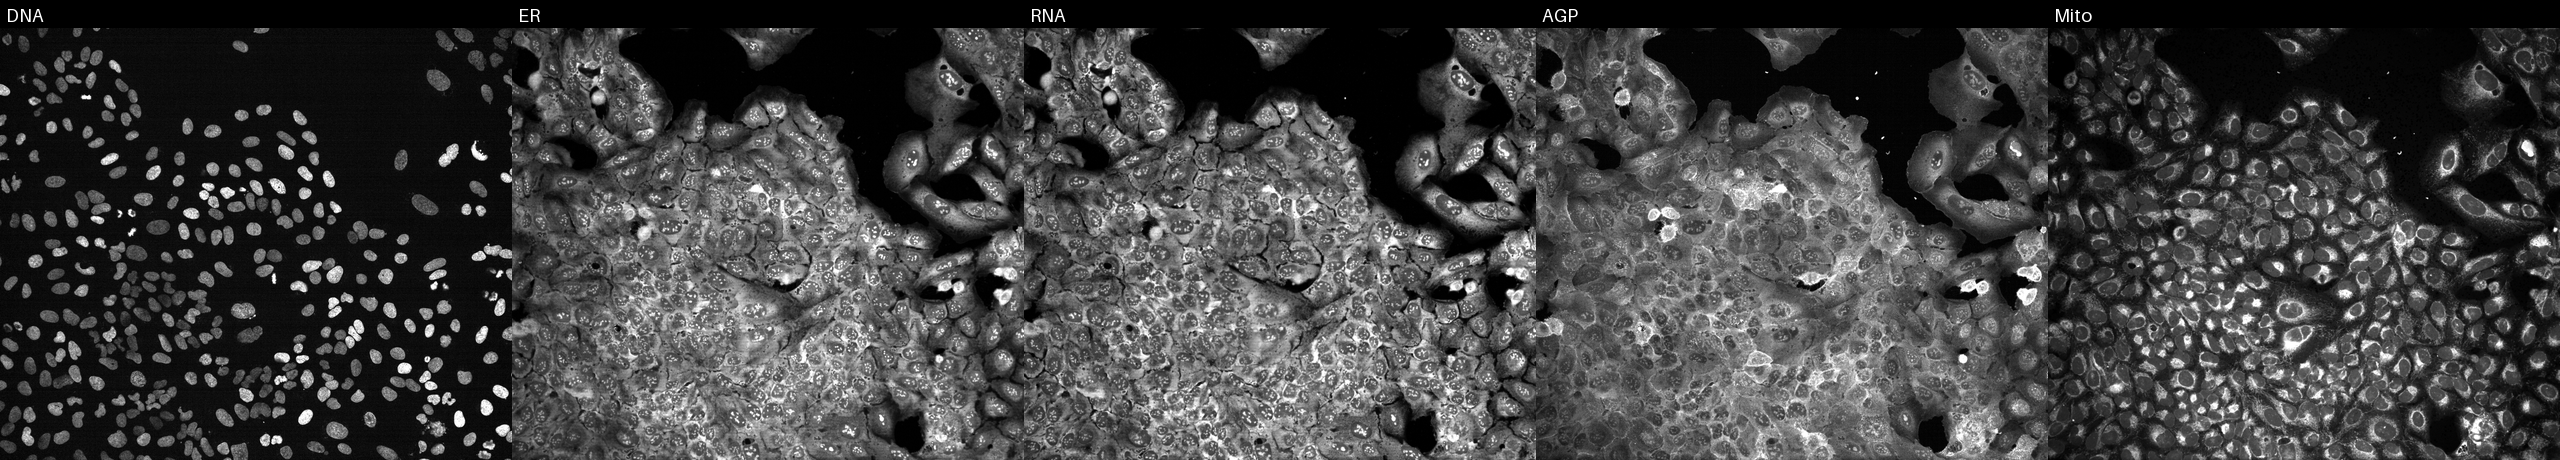
Five-channel Cell Painting image of U2OS cells following CRISPR knockout of NMNAT1. Channels (left→right): DNA, ER, RNA, AGP, and Mito. Source 13, plate CP-CC9-R4-03, well B13.